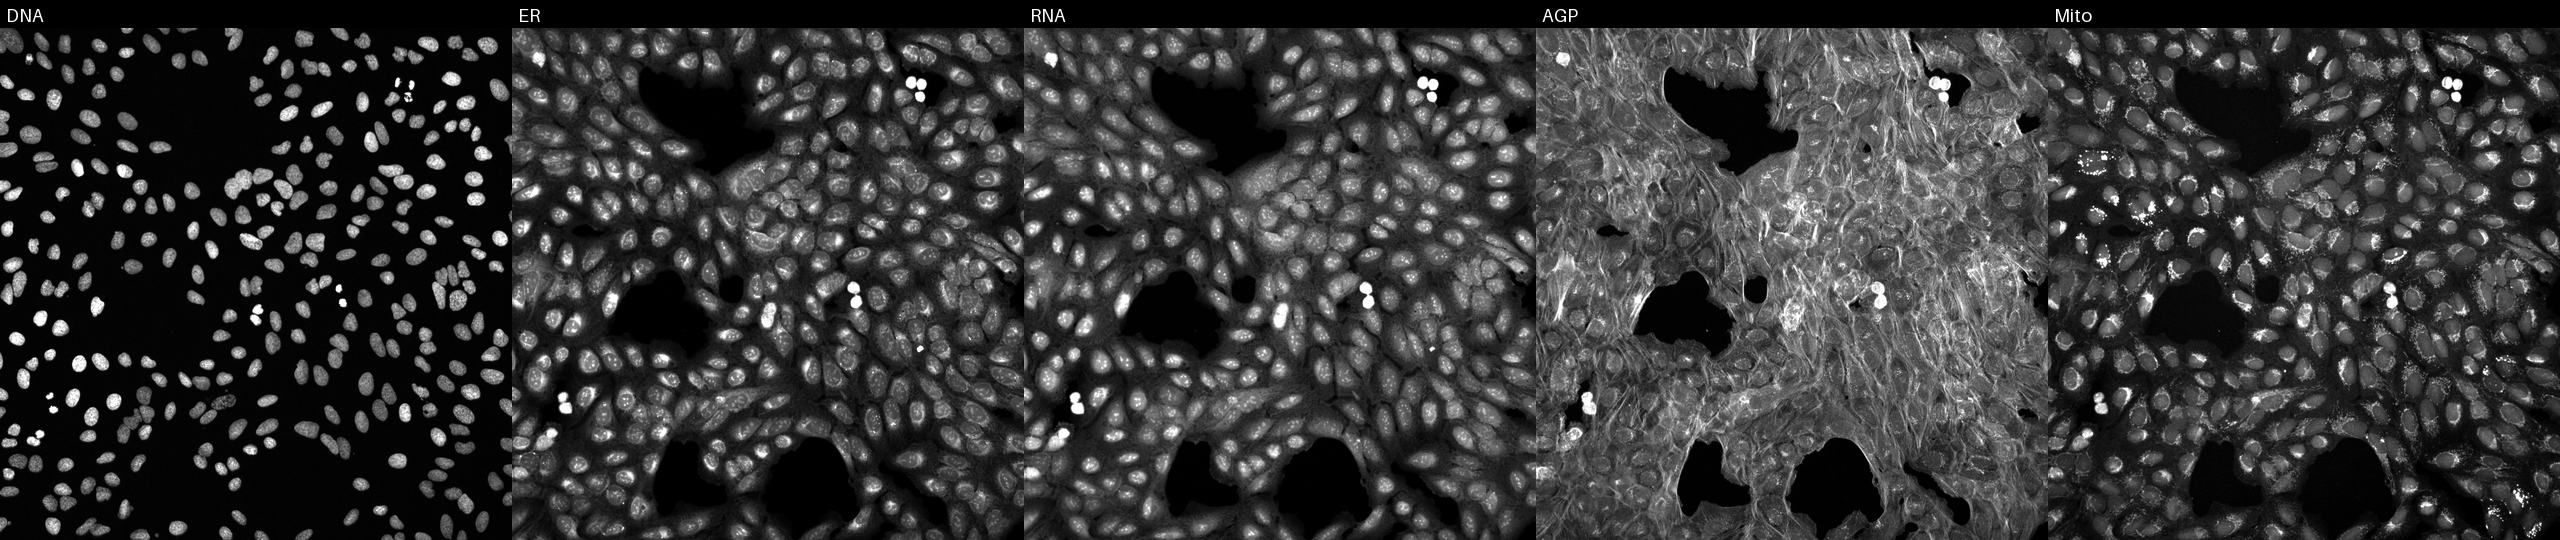
Five-channel Cell Painting image of U2OS cells perturbed with a small-molecule compound (InChIKey SHZKQBHERIJWAO-UHFFFAOYSA-N). The five panels, left to right, show Hoechst 33342, concanavalin A, SYTO 14, phalloidin and WGA, MitoTracker.